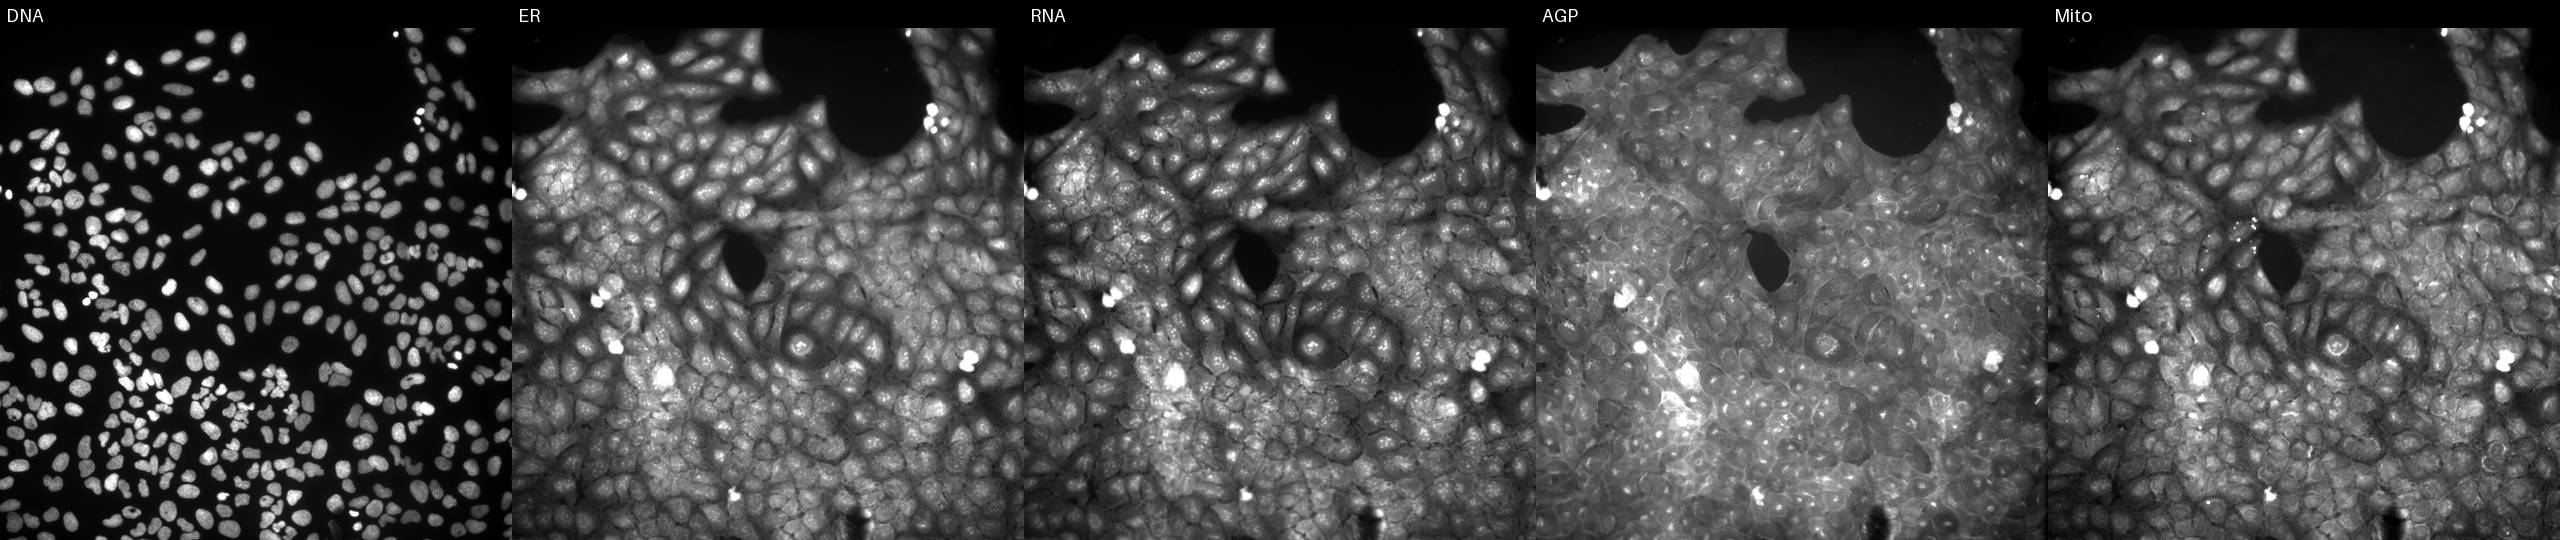
This image strip shows the five Cell Painting channels for a single field of U2OS cells exposed to a small-molecule compound (InChIKey NTDROUOWRLKCIP-UHFFFAOYSA-N) (JUMP id JCP2022_061209). Panels show, left to right, Hoechst 33342, concanavalin A, SYTO 14, phalloidin and WGA, MitoTracker.